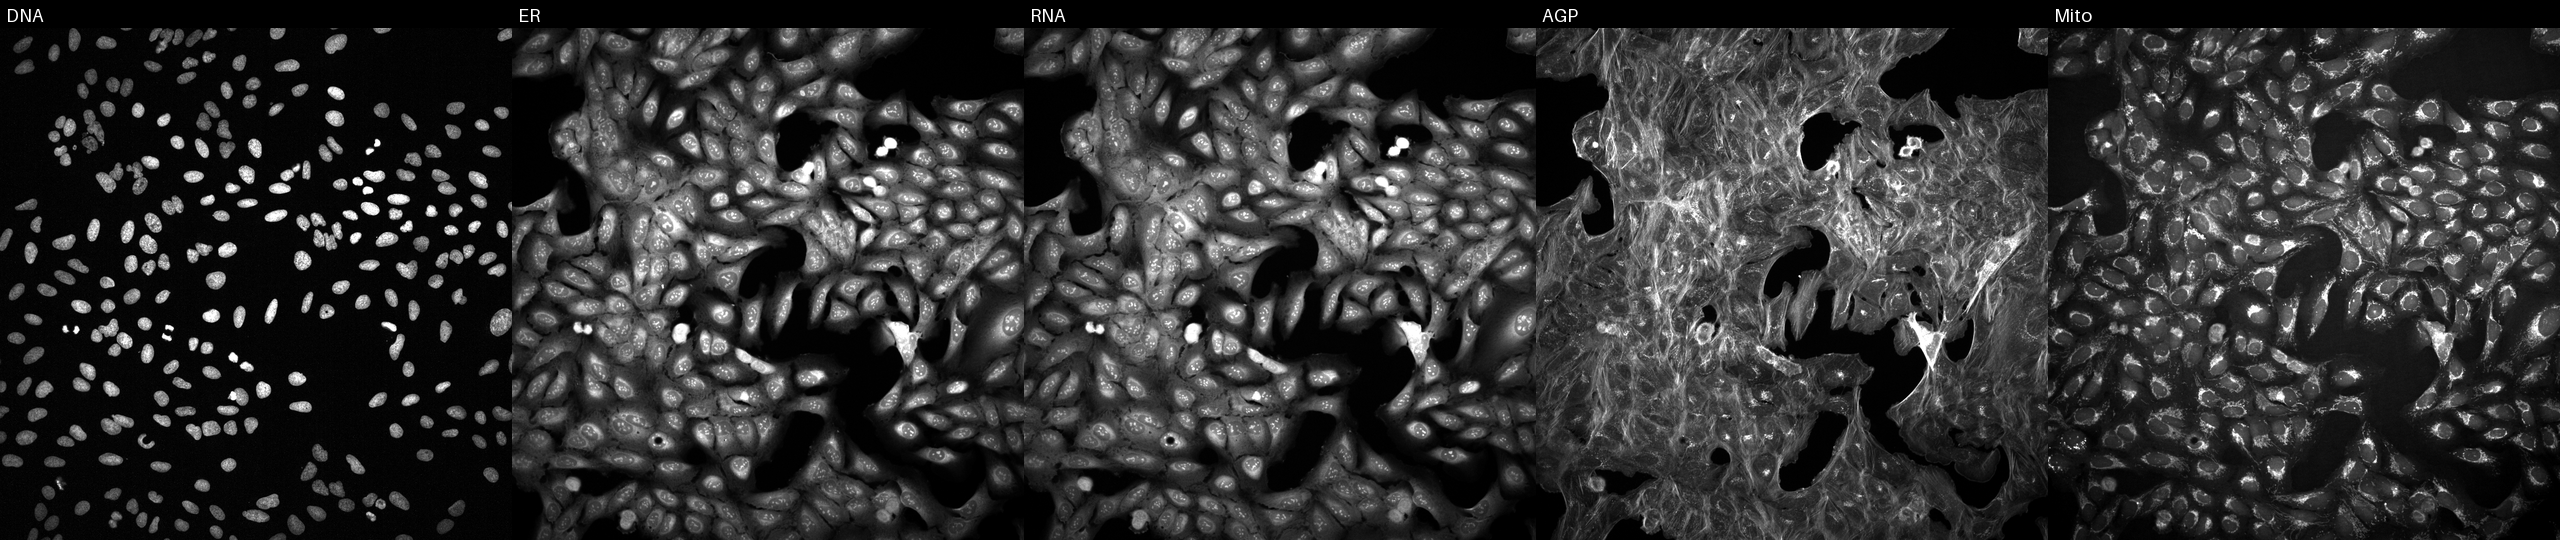
Five-channel Cell Painting image of U2OS cells perturbed with a small-molecule compound (InChIKey YMPLBWWSJVLODH-UHFFFAOYSA-N) (JUMP id JCP2022_109429). From left to right: DNA (nuclei); ER (endoplasmic reticulum); RNA (nucleoli and cytoplasmic RNA); AGP (actin cytoskeleton, Golgi, and plasma membrane); Mito (mitochondria).